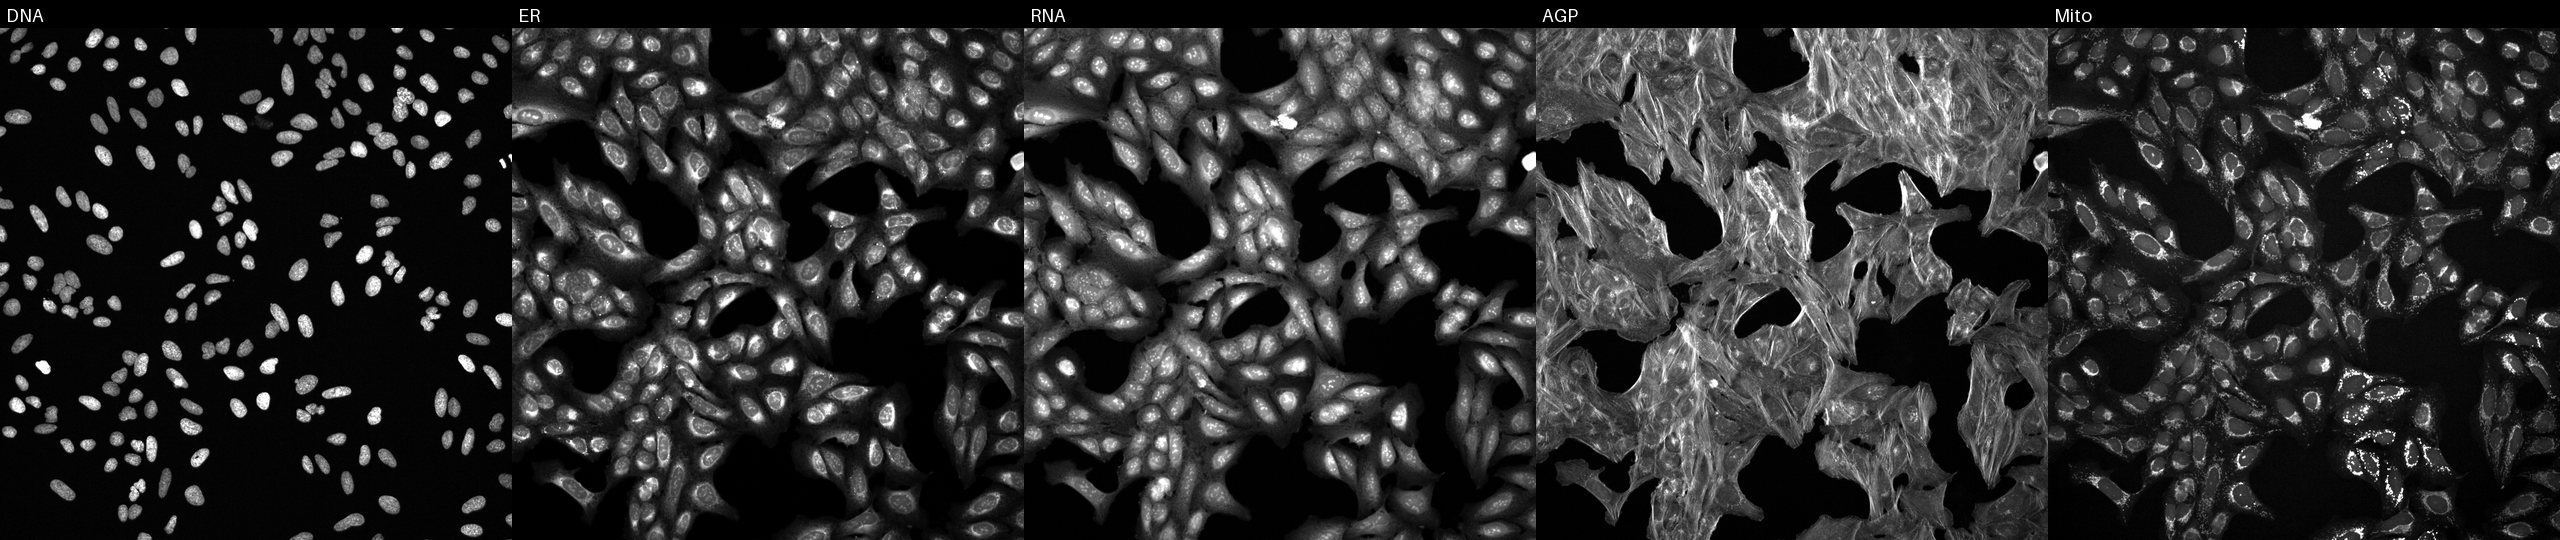
Channels (left→right): DNA (nuclei); ER (endoplasmic reticulum); RNA (nucleoli and cytoplasmic RNA); AGP (actin cytoskeleton, Golgi, and plasma membrane); Mito (mitochondria). U2OS osteosarcoma cells treated with quinidine (positive-control compound) (JUMP id JCP2022_050797). Cell Painting assay, JUMP-CP dataset.